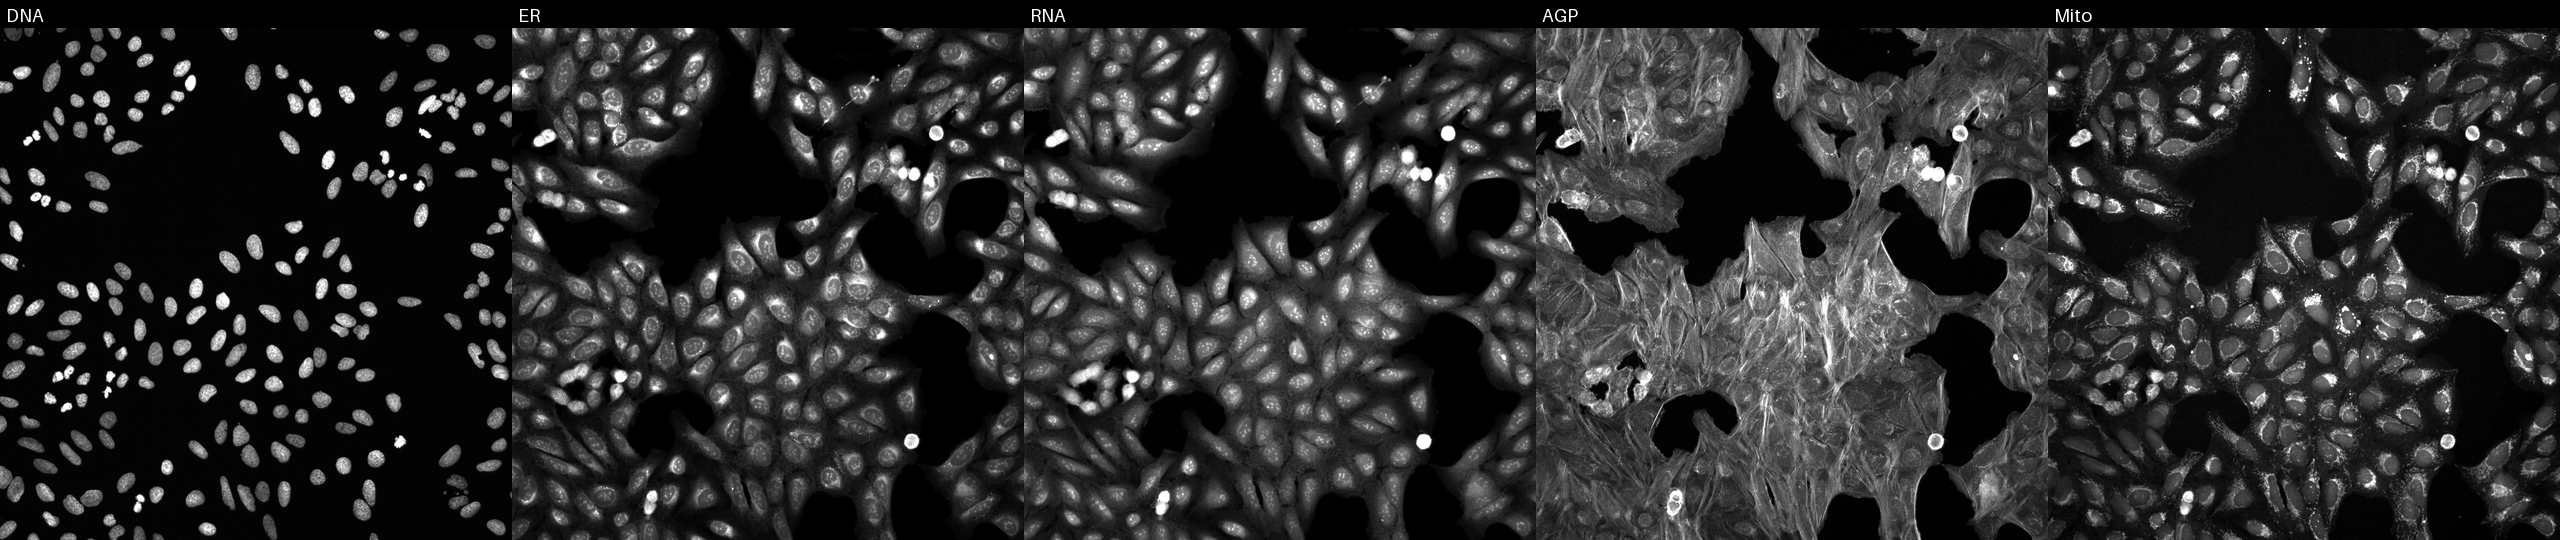
The five panels, left to right, show DNA, ER, RNA, AGP, and Mito. U2OS osteosarcoma cells exposed to a small-molecule compound (InChIKey LEVWYRKDKASIDU-UHFFFAOYSA-N) (JUMP id JCP2022_048971). Cell Painting assay, JUMP-CP dataset. Source 6, plate 110000293093, well A18.